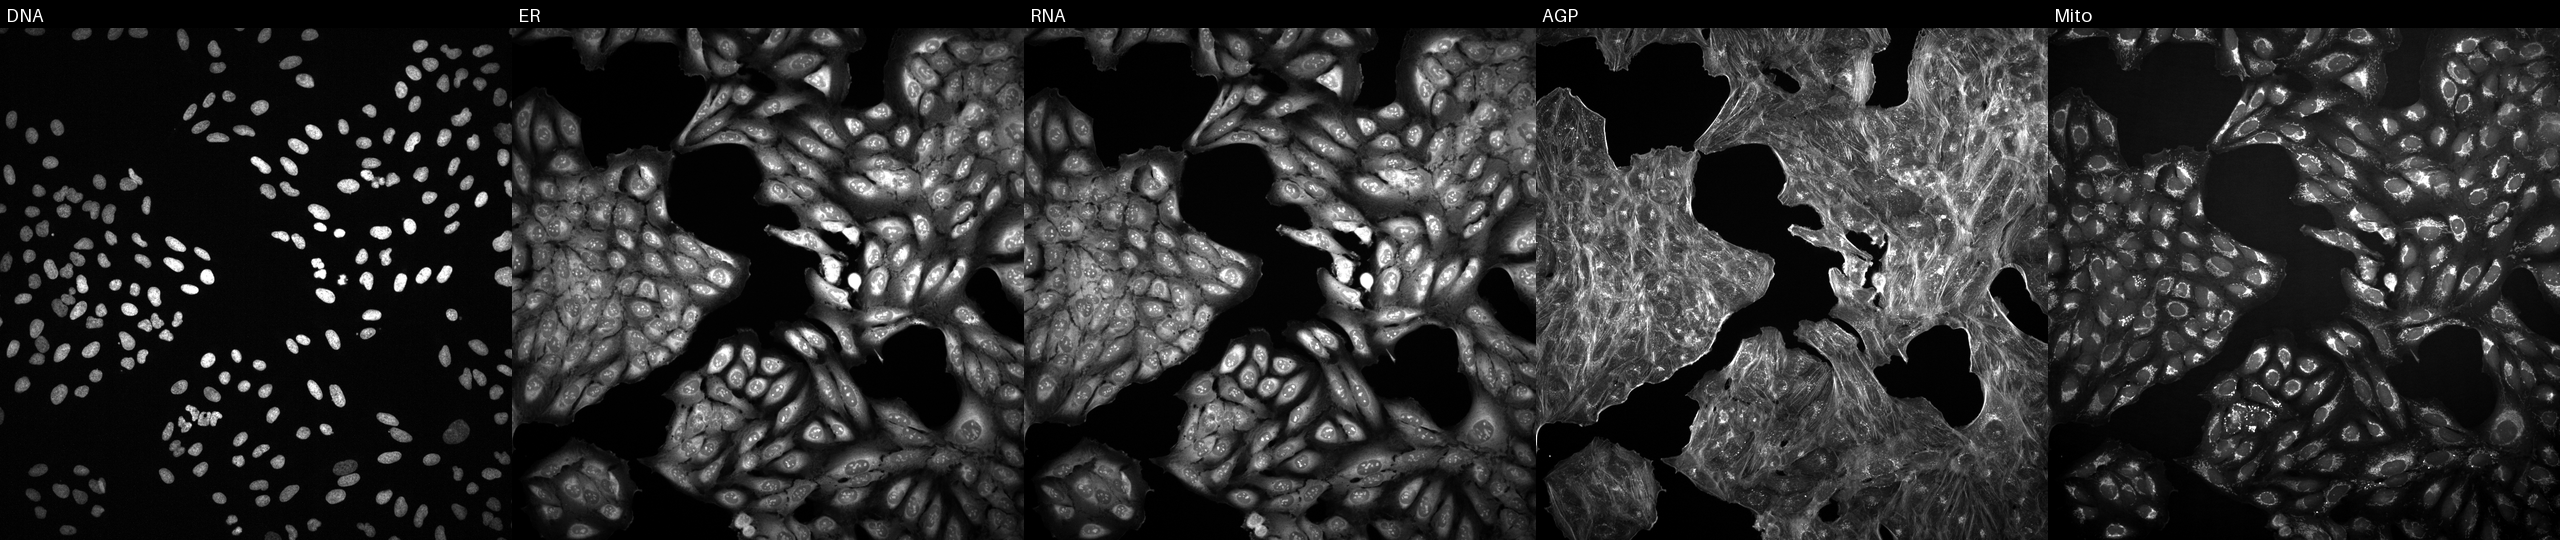
This image strip shows the five Cell Painting channels for a single field of U2OS cells perturbed with a small-molecule compound (JUMP id JCP2022_084963). Channels (left→right): DNA (nuclei); ER (endoplasmic reticulum); RNA (nucleoli and cytoplasmic RNA); AGP (actin cytoskeleton, Golgi, and plasma membrane); Mito (mitochondria).